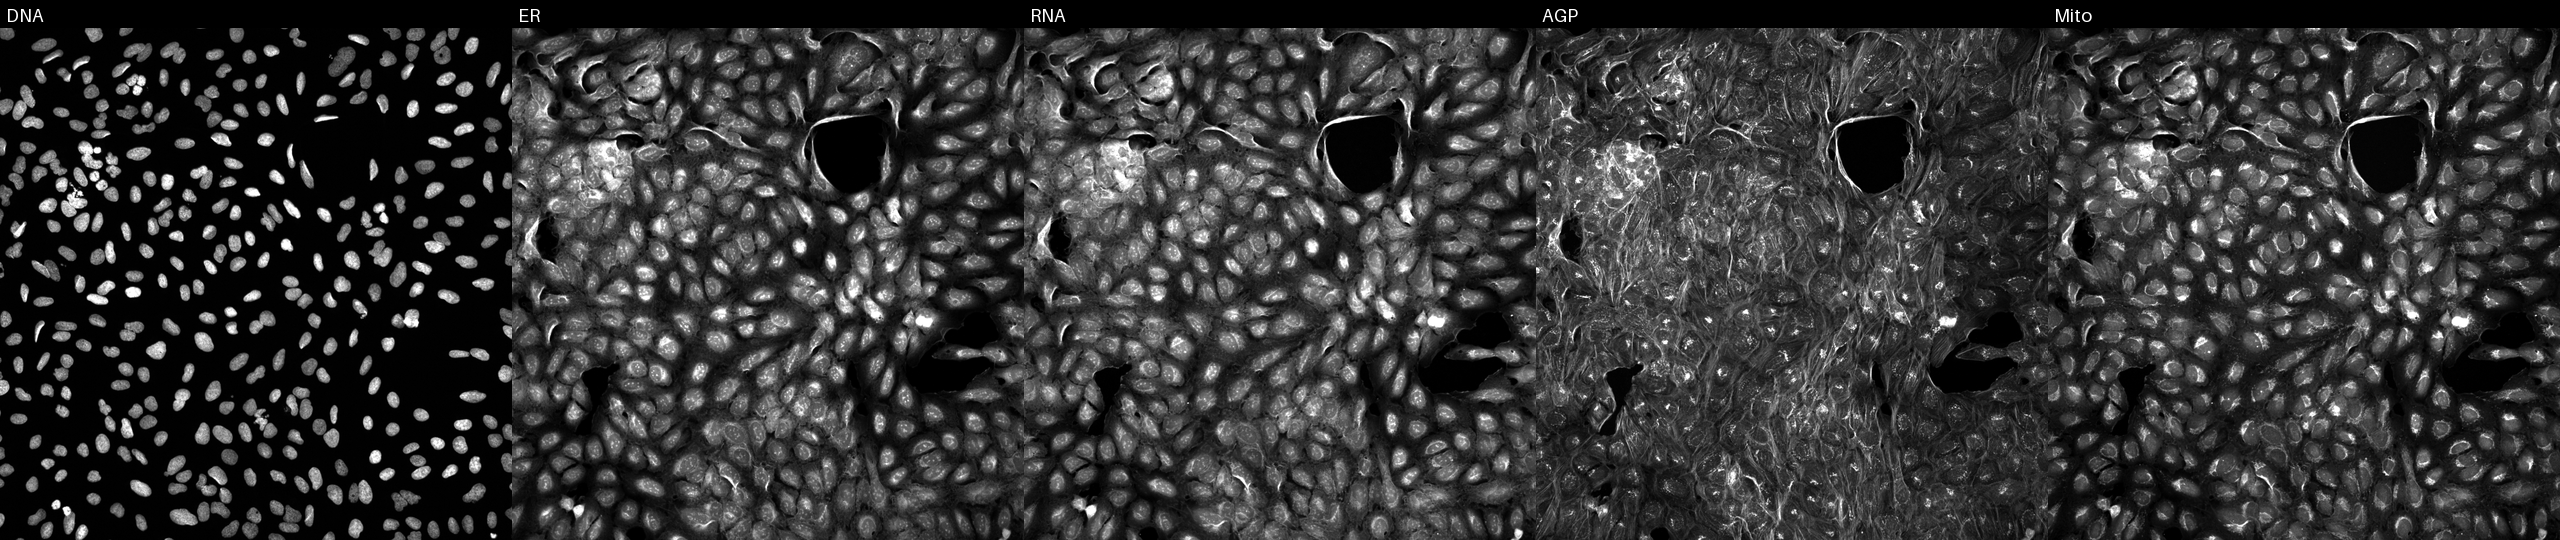
This image strip shows the five Cell Painting channels for a single field of U2OS cells perturbed with a small-molecule compound [SMILES: NC(=O)C(NCc1cccc(OCC2CCCO2)c1)c1ccccc1]. Channels (left→right): Hoechst 33342, concanavalin A, SYTO 14, phalloidin and WGA, MitoTracker.